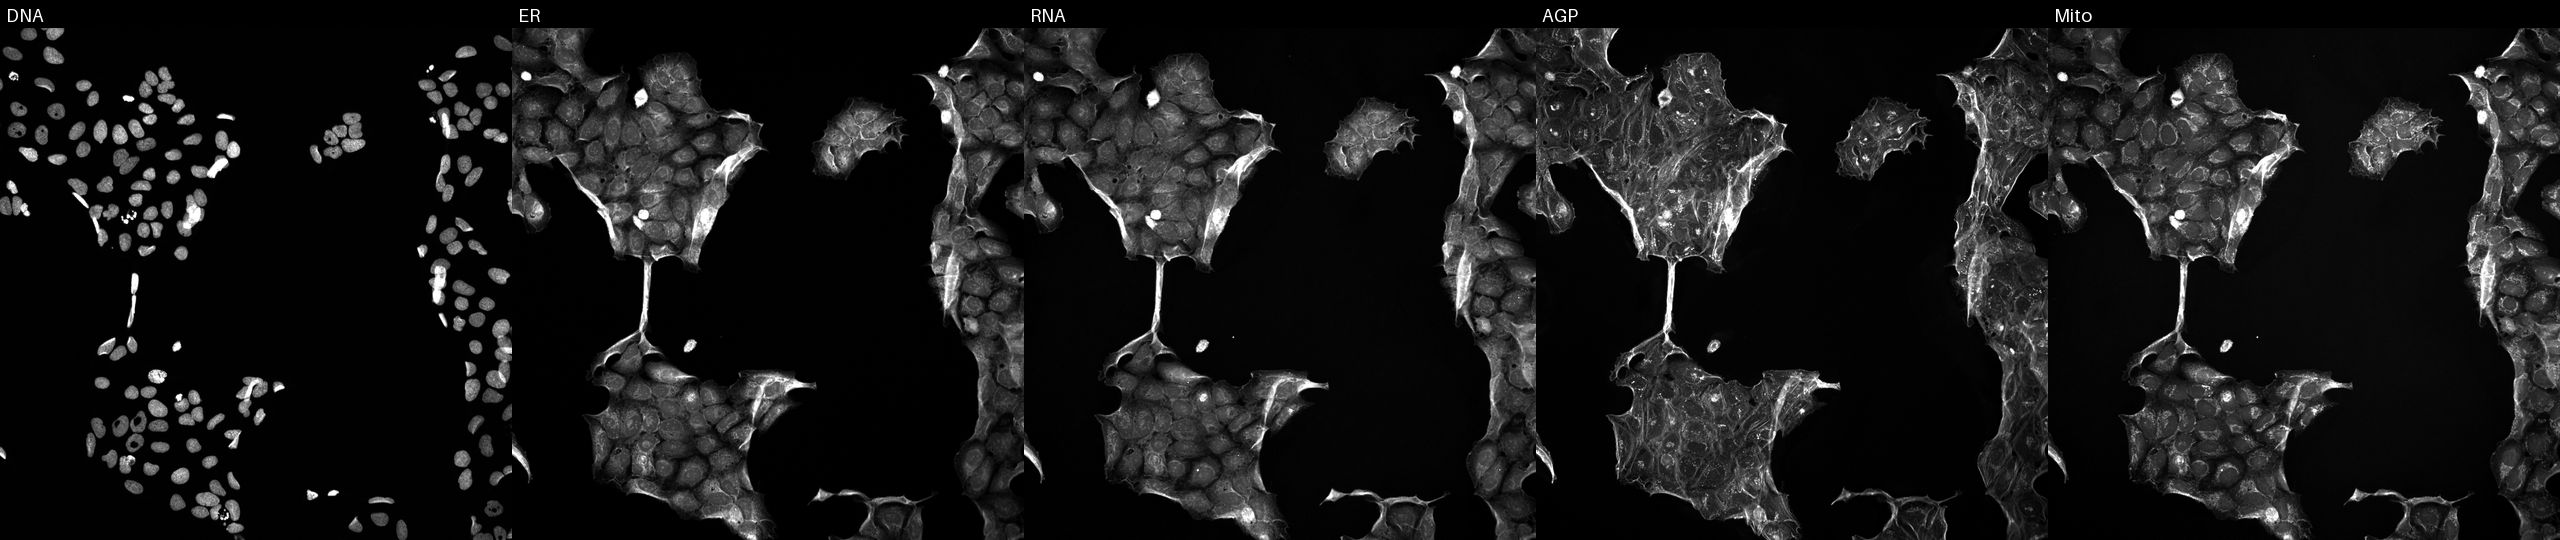
Five-channel Cell Painting image of U2OS cells treated with a small-molecule compound (InChIKey XXJWYDDUDKYVKI-UHFFFAOYSA-N) (JUMP id JCP2022_106680). Channels (left→right): DNA (nuclei); ER (endoplasmic reticulum); RNA (nucleoli and cytoplasmic RNA); AGP (actin cytoskeleton, Golgi, and plasma membrane); Mito (mitochondria).